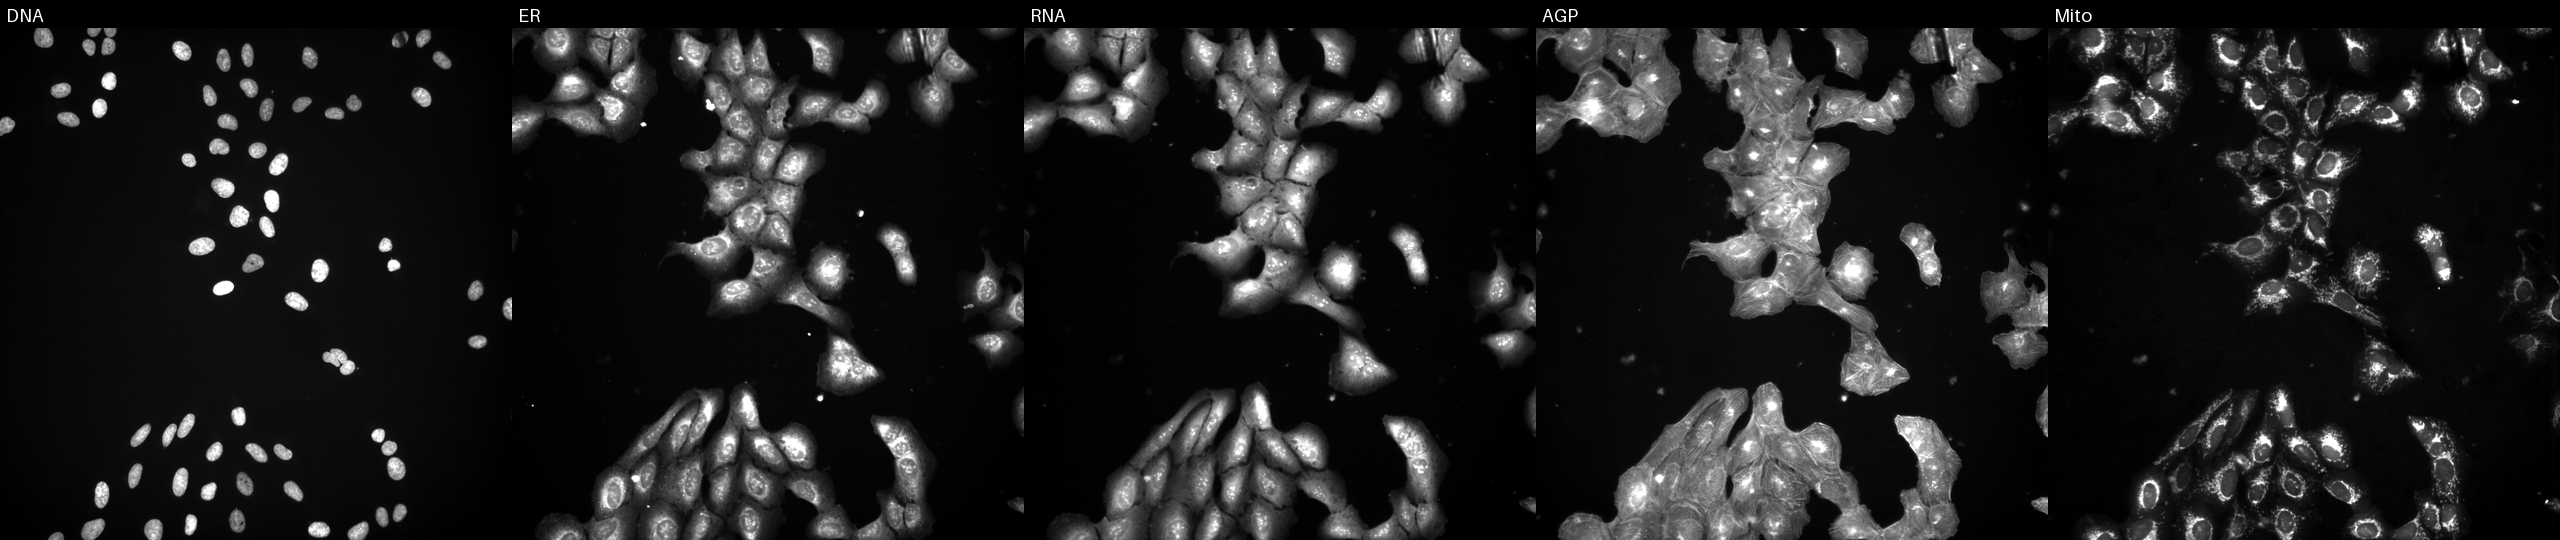
Channels (left→right): DNA (nuclei); ER (endoplasmic reticulum); RNA (nucleoli and cytoplasmic RNA); AGP (actin cytoskeleton, Golgi, and plasma membrane); Mito (mitochondria). U2OS osteosarcoma cells treated with a small-molecule compound. Cell Painting assay, JUMP-CP dataset. Source 3, plate JCPQC053, well D04.